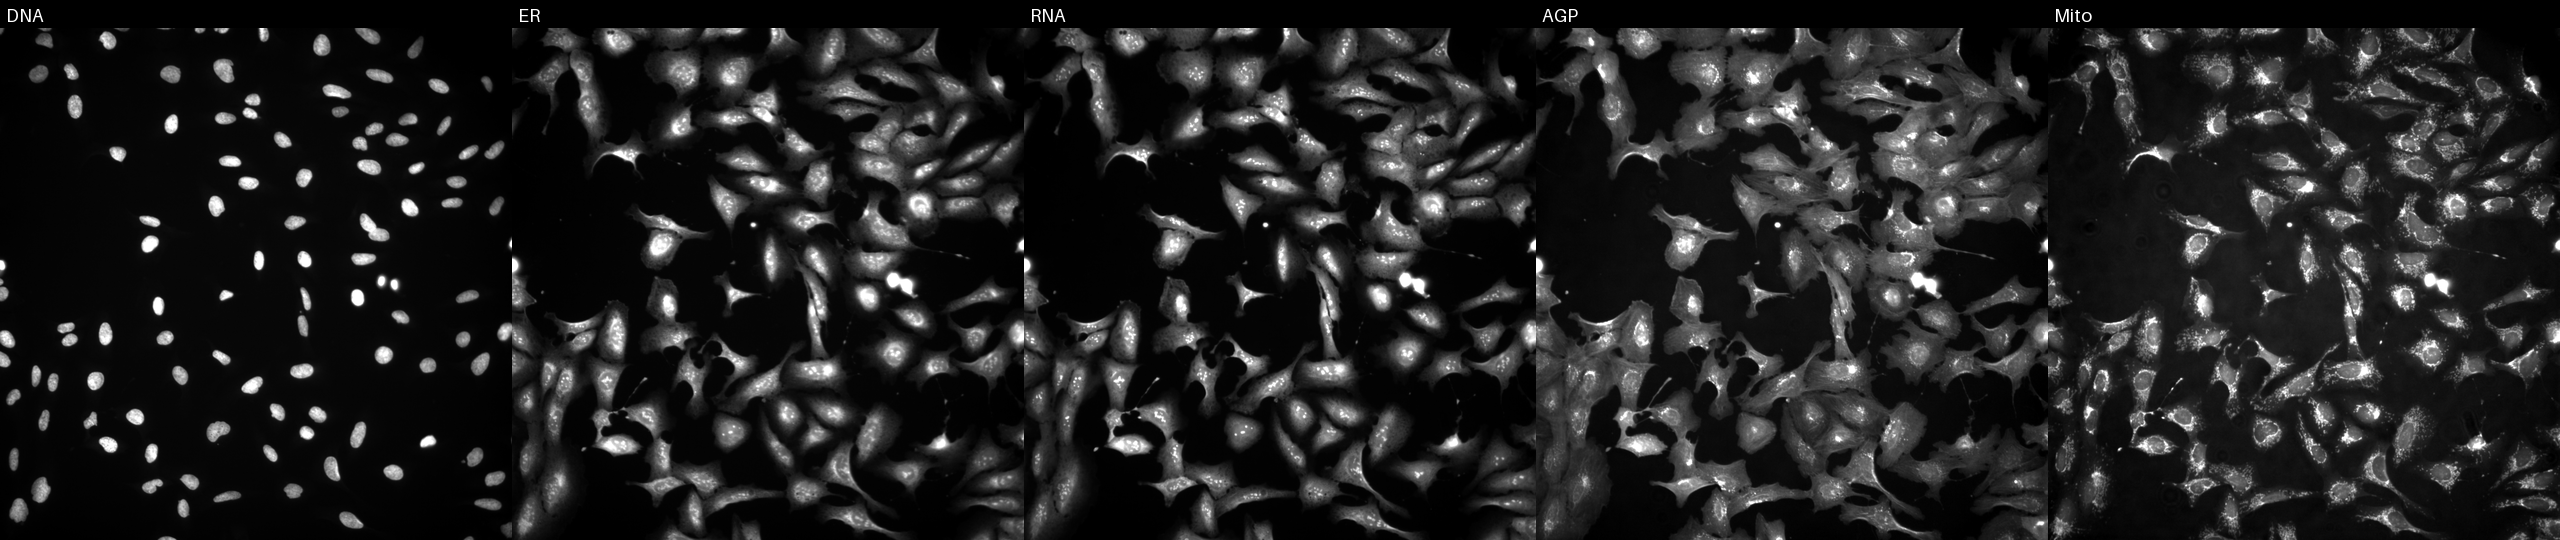
JUMP Cell Painting — ORF plate. U2OS cells with TLCD1 overexpressed (ORF). Channels (left→right): DNA, ER, RNA, AGP, and Mito.